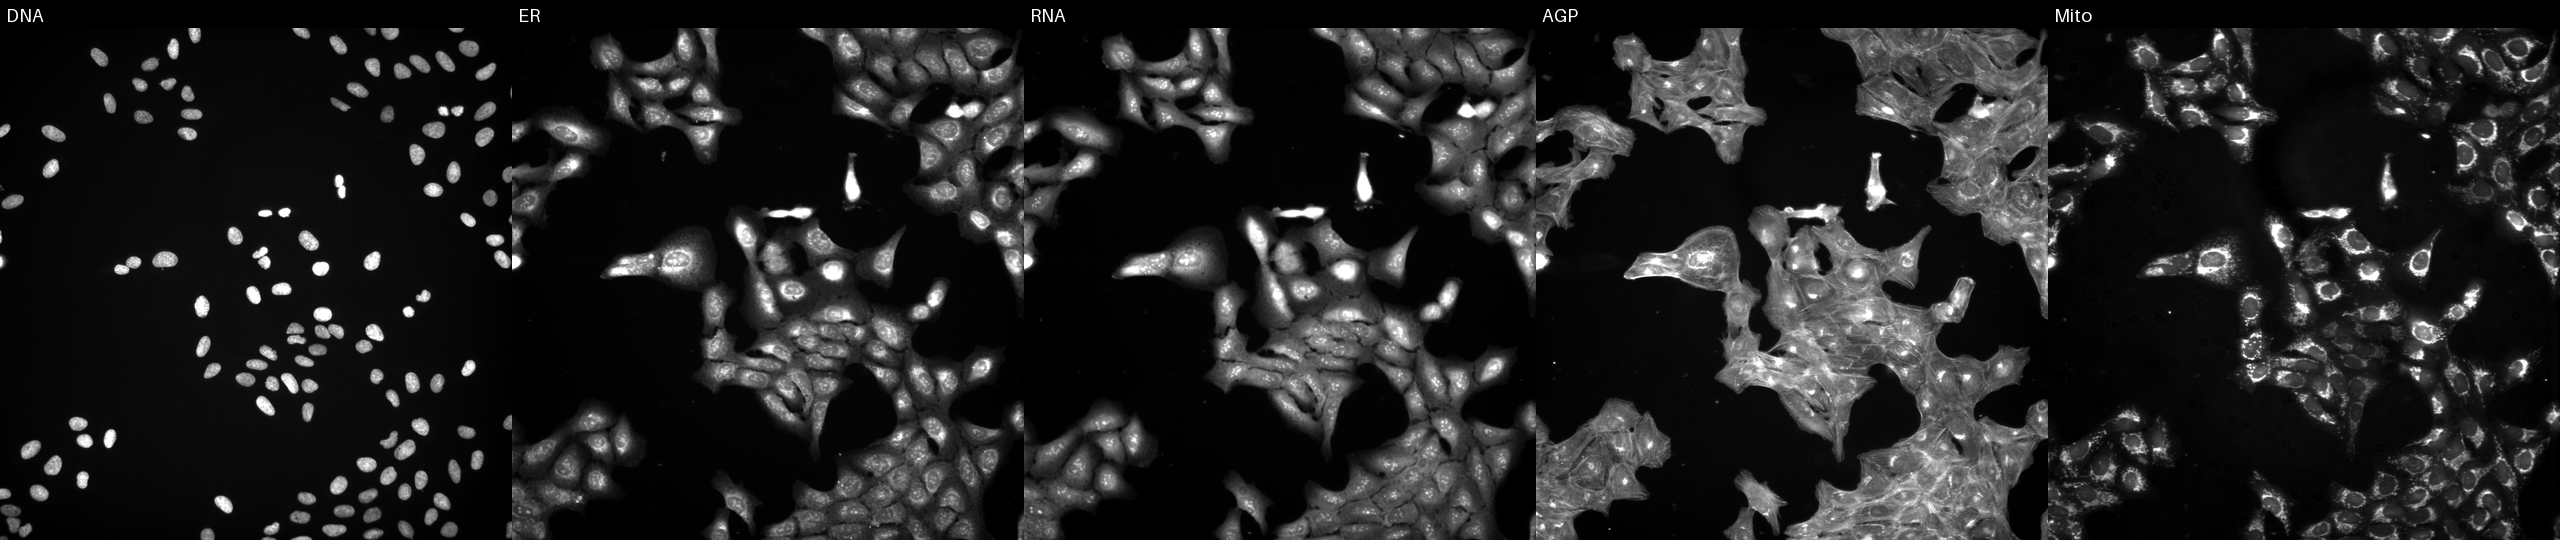
Five-channel Cell Painting image of U2OS cells exposed to a small-molecule compound (InChIKey ALBKMJDFBZVHAK-UHFFFAOYSA-N) (JUMP id JCP2022_002118). From left to right: DNA, ER, RNA, AGP, and Mito.